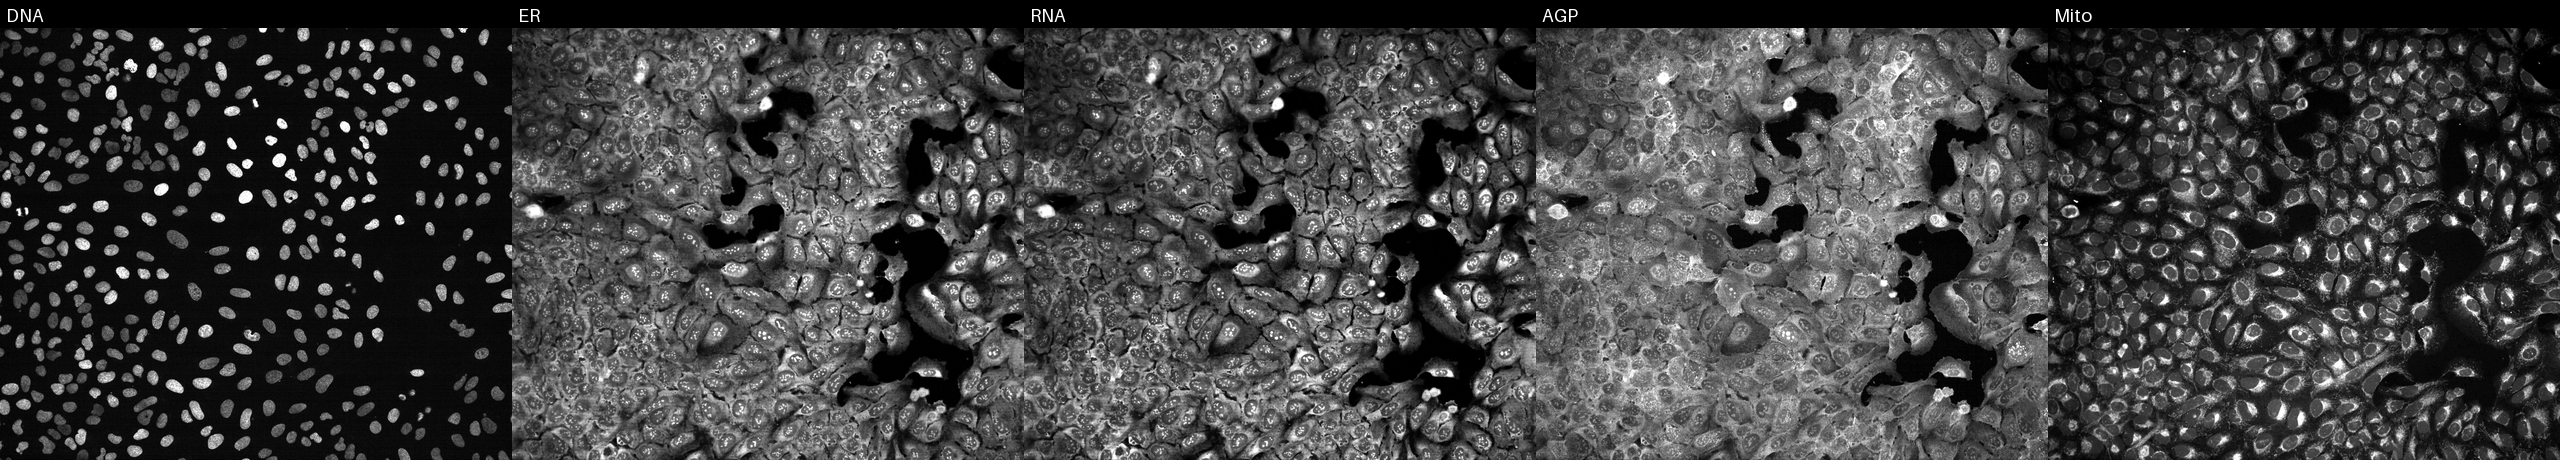
Panels show, left to right, DNA (nuclei); ER (endoplasmic reticulum); RNA (nucleoli and cytoplasmic RNA); AGP (actin cytoskeleton, Golgi, and plasma membrane); Mito (mitochondria). U2OS osteosarcoma cells CRISPR-edited to disrupt ST8SIA3. Cell Painting assay, JUMP-CP dataset.